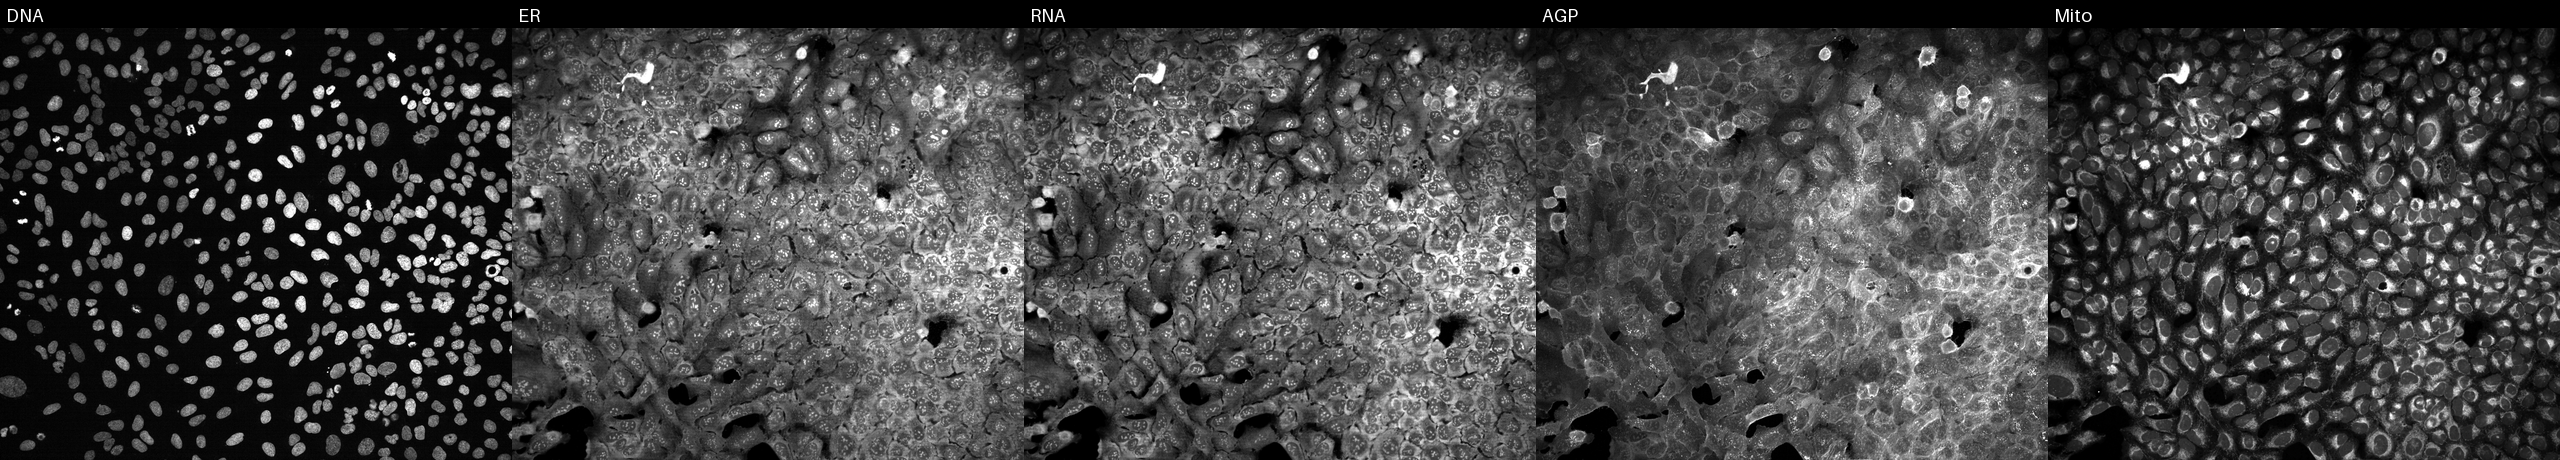
U2OS cells, Cell Painting assay, CRISPR-edited to disrupt RNPEPL1 (JUMP id JCP2022_806084). The five panels, left to right, show Hoechst 33342, concanavalin A, SYTO 14, phalloidin and WGA, MitoTracker. Each panel is percentile-stretched 16-bit fluorescence.